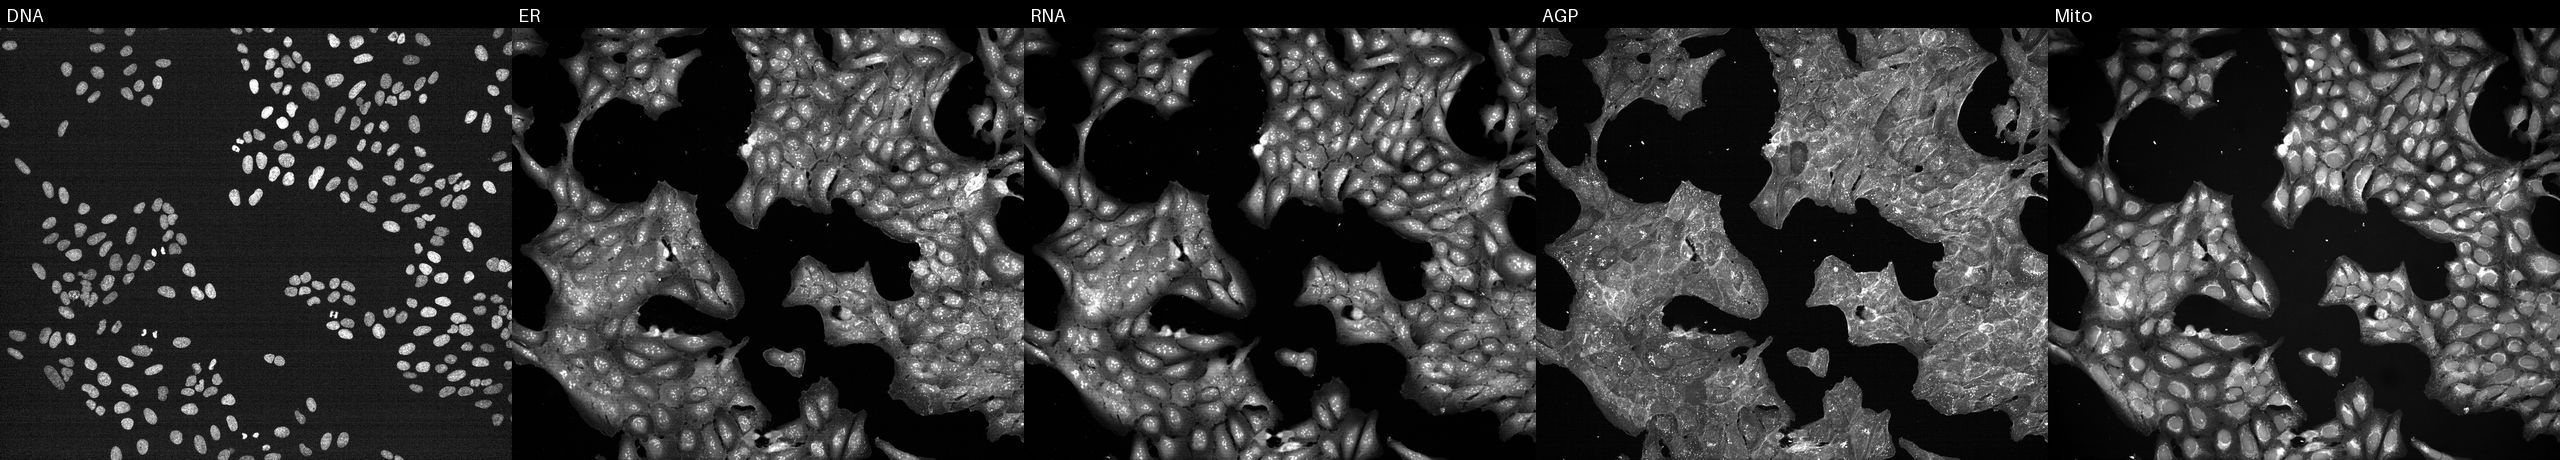
This image strip shows the five Cell Painting channels for a single field of U2OS cells treated with a small-molecule compound (InChIKey VHOGYURTWQBHIL-UHFFFAOYSA-N) (JUMP id JCP2022_094002). The five panels, left to right, show DNA, ER, RNA, AGP, and Mito.